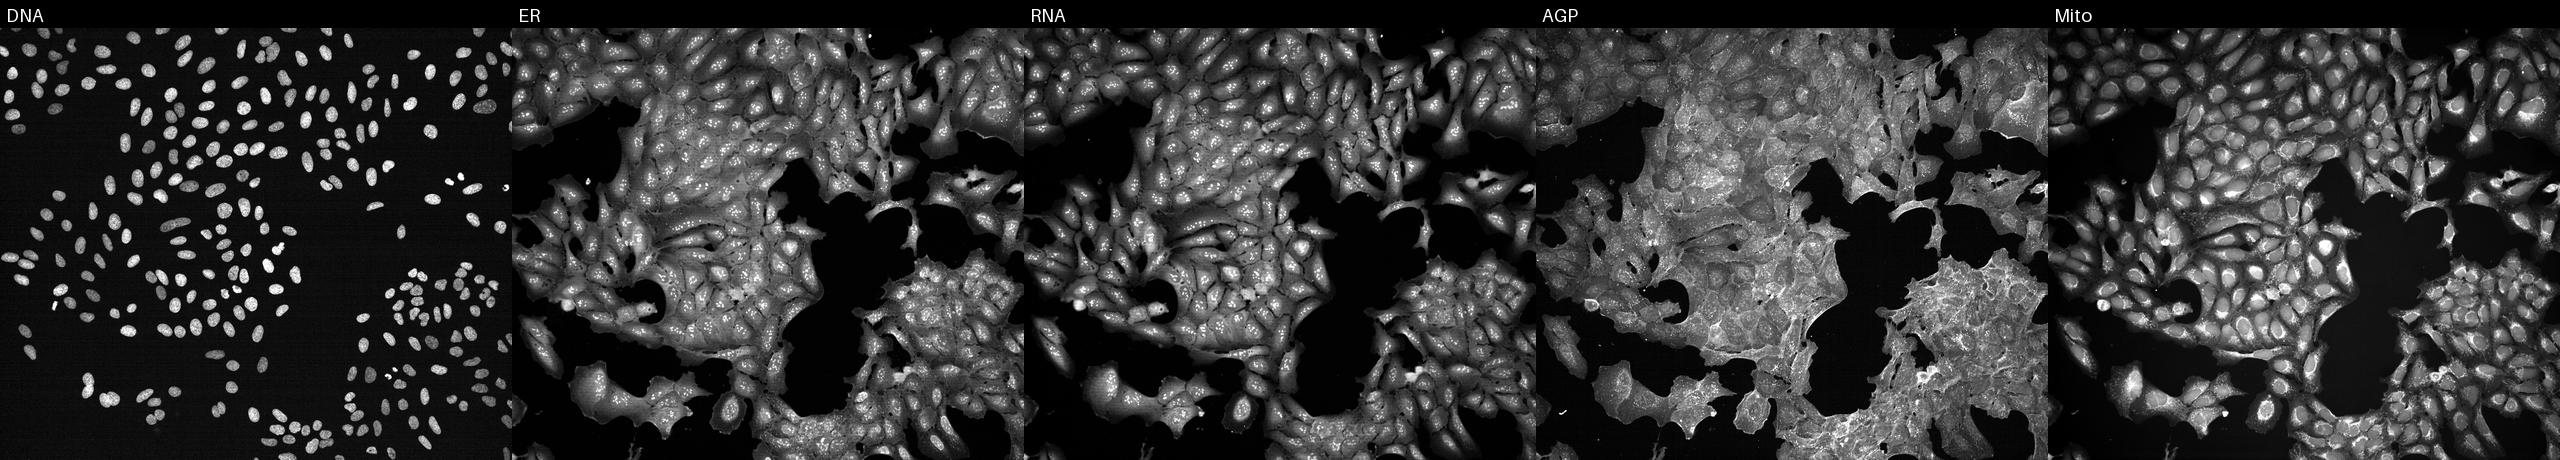
High-content fluorescence microscopy (Cell Painting). Cell line: U2OS. Perturbation: perturbed with a small-molecule compound (JUMP id JCP2022_089172). The five panels, left to right, show Hoechst 33342, concanavalin A, SYTO 14, phalloidin and WGA, MitoTracker.